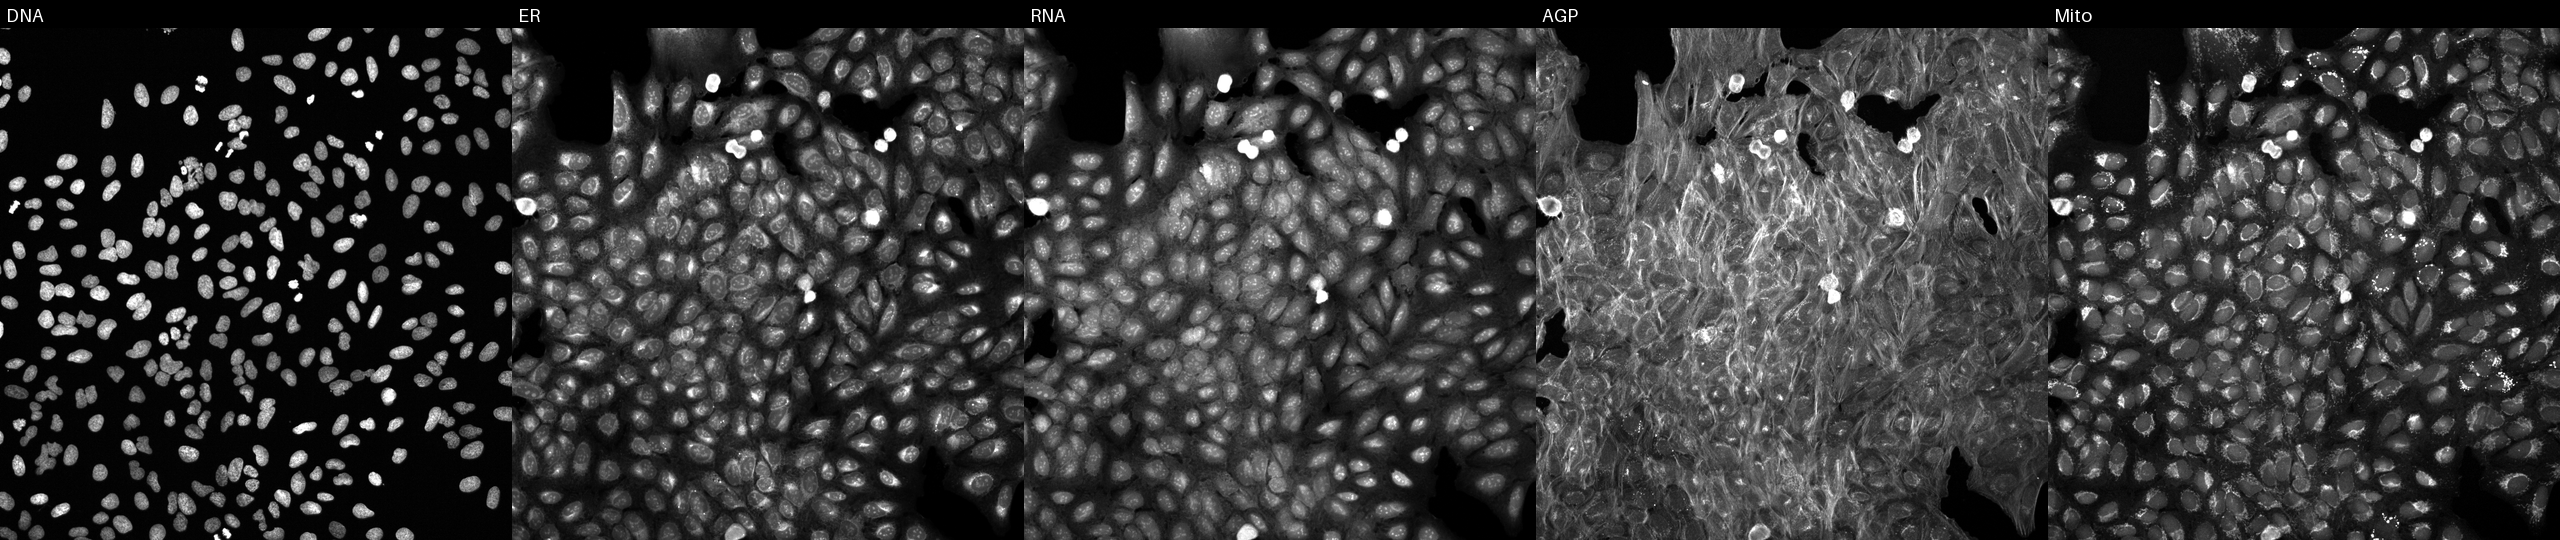
Five-channel Cell Painting image of U2OS cells treated with a small-molecule compound (InChIKey PHLBKPHSAVXXEF-UHFFFAOYSA-N) [SMILES: O=c1n(CCCN2CCN(c3cccc(Cl)c3)CC2)nc2ccccn12] (JUMP id JCP2022_068606). From left to right: Hoechst 33342, concanavalin A, SYTO 14, phalloidin and WGA, MitoTracker.